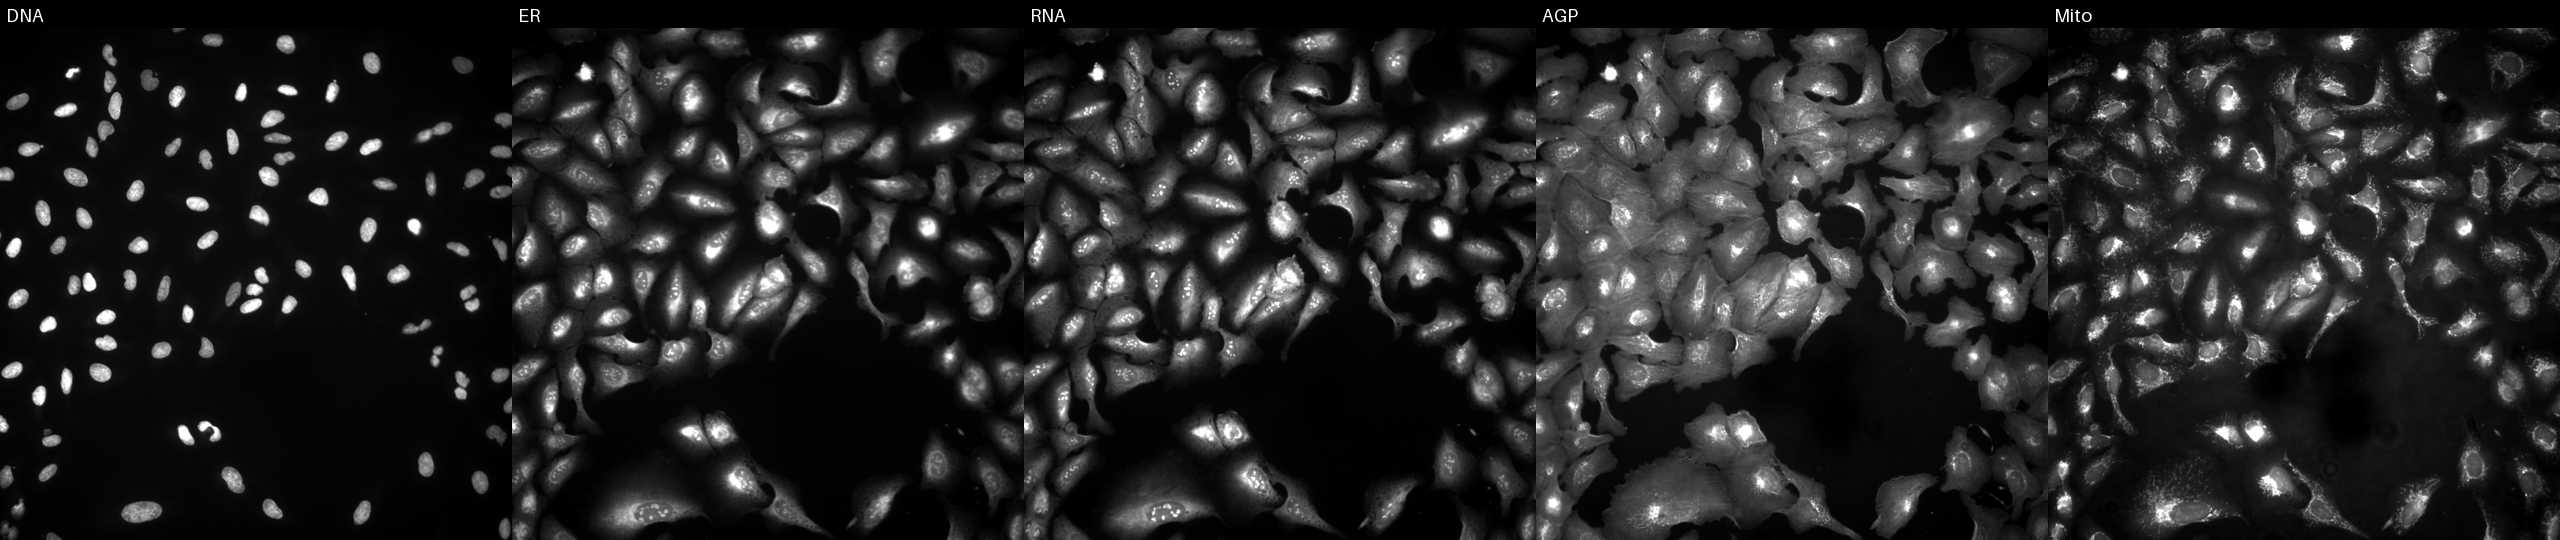
Five-channel Cell Painting image of U2OS cells overexpressing ESRP1 via ORF transduction (JUMP id JCP2022_907870). Panels show, left to right, Hoechst 33342, concanavalin A, SYTO 14, phalloidin and WGA, MitoTracker.